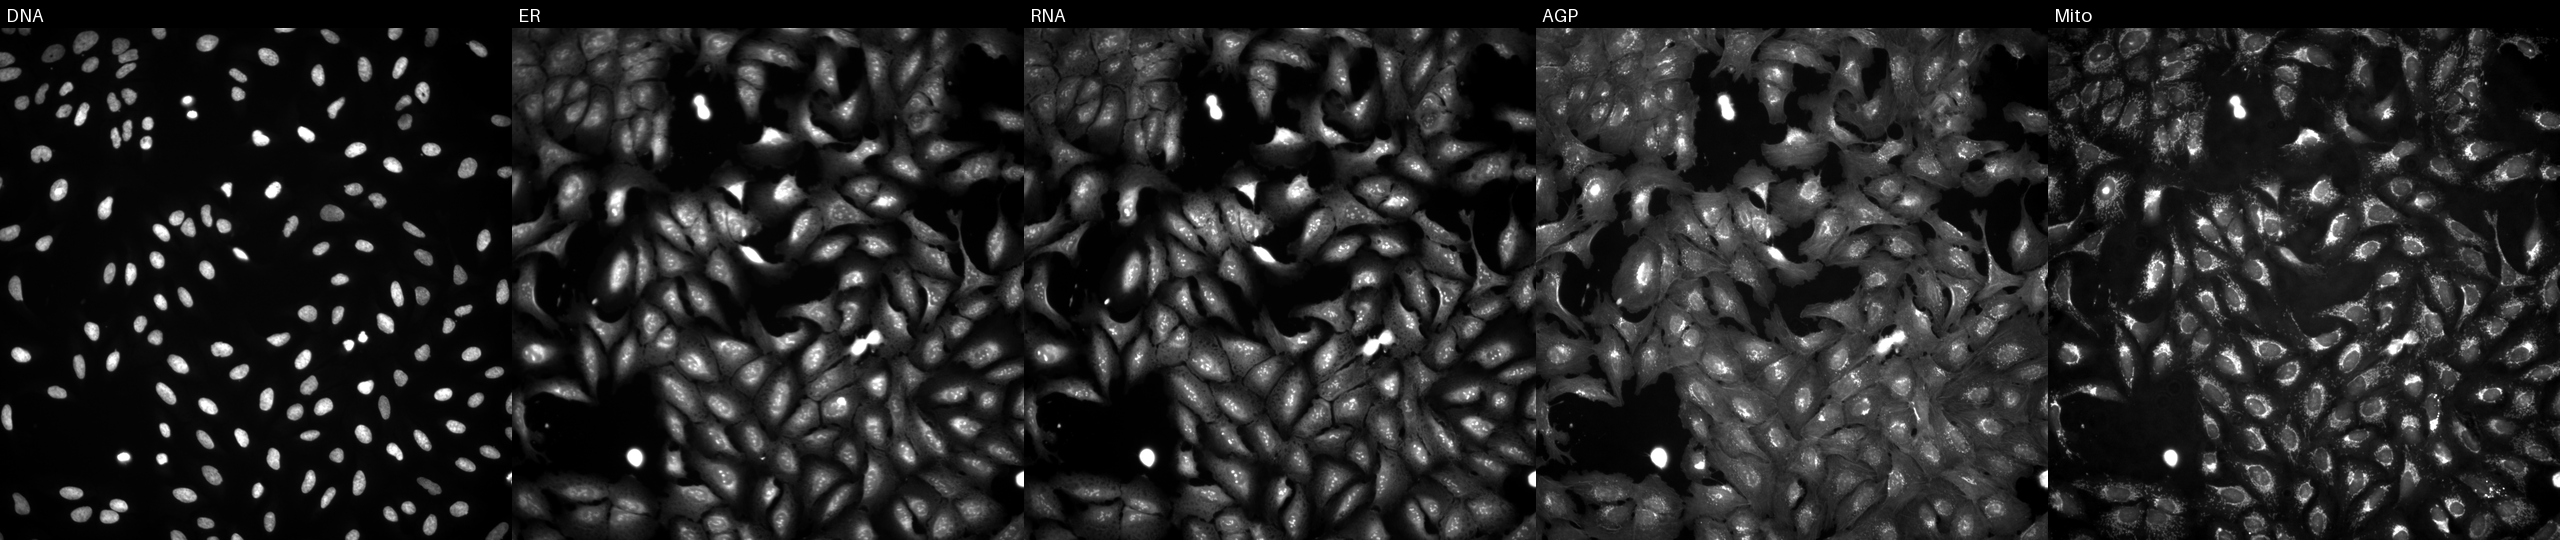
Five-channel Cell Painting image of U2OS cells transduced with an ORF construct for RAB33A (JUMP id JCP2022_902008). Channels (left→right): Hoechst 33342, concanavalin A, SYTO 14, phalloidin and WGA, MitoTracker.